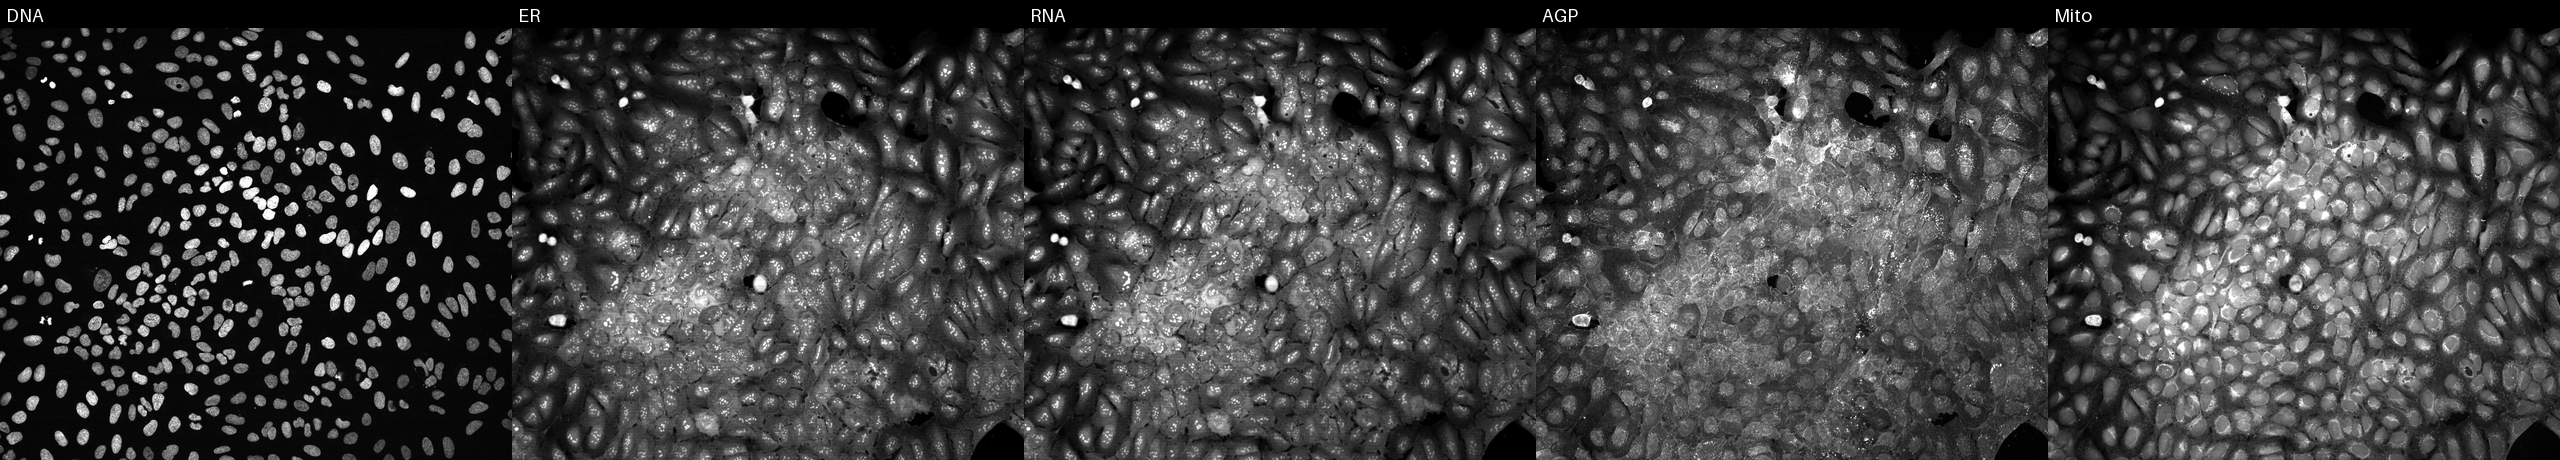
Channels (left→right): Hoechst 33342, concanavalin A, SYTO 14, phalloidin and WGA, MitoTracker. U2OS osteosarcoma cells following CRISPR knockout of ACER1 (JUMP id JCP2022_800104). Cell Painting assay, JUMP-CP dataset.